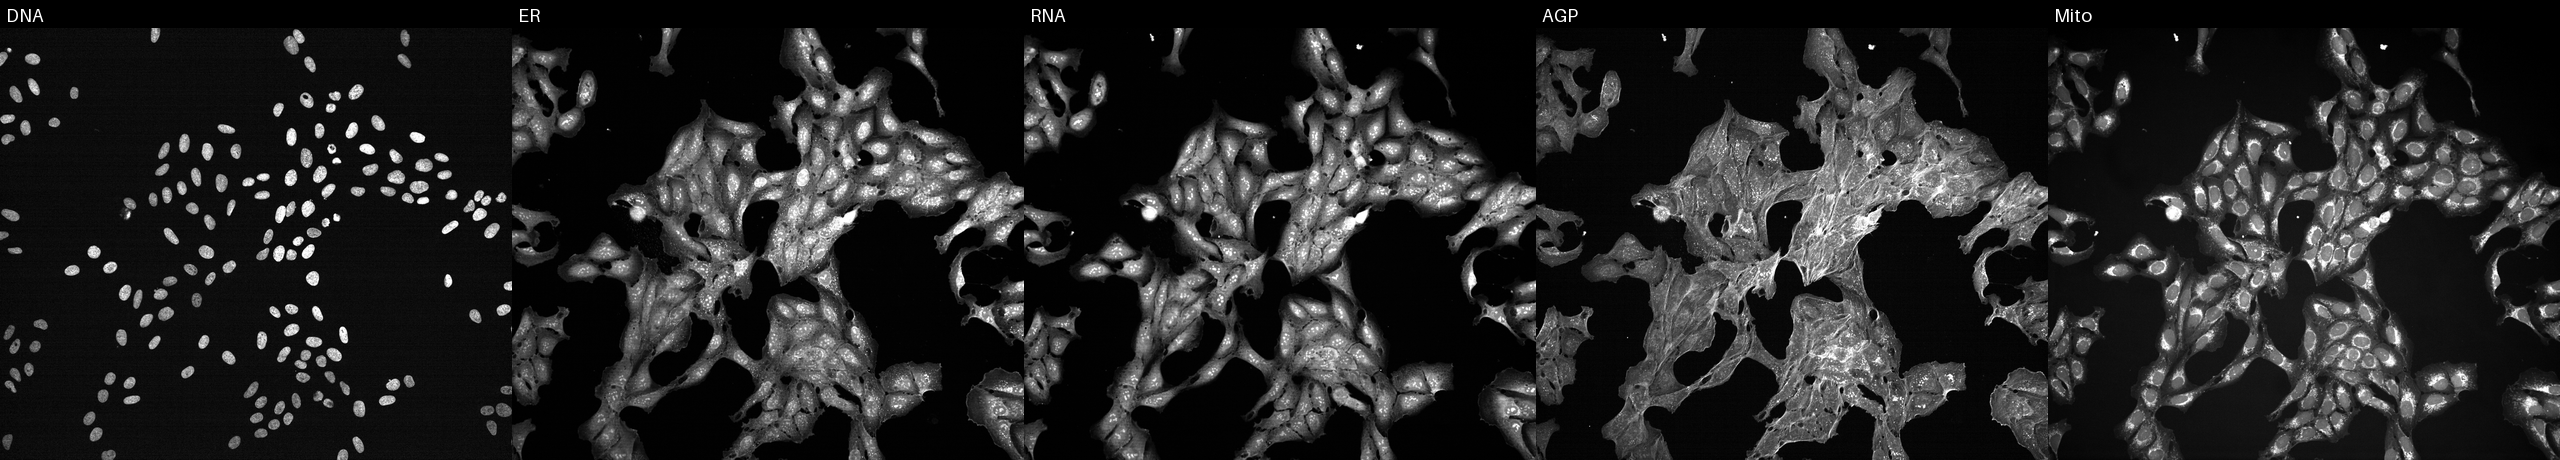
The five panels, left to right, show DNA (nuclei); ER (endoplasmic reticulum); RNA (nucleoli and cytoplasmic RNA); AGP (actin cytoskeleton, Golgi, and plasma membrane); Mito (mitochondria). U2OS osteosarcoma cells exposed to a small-molecule compound (InChIKey HSUGRBWQSSZJOP-UHFFFAOYSA-N) [SMILES: COc1ccc(C2Sc3ccccc3N(CCN(C)C)C(=O)C2OC(C)=O)cc1]. Cell Painting assay, JUMP-CP dataset.